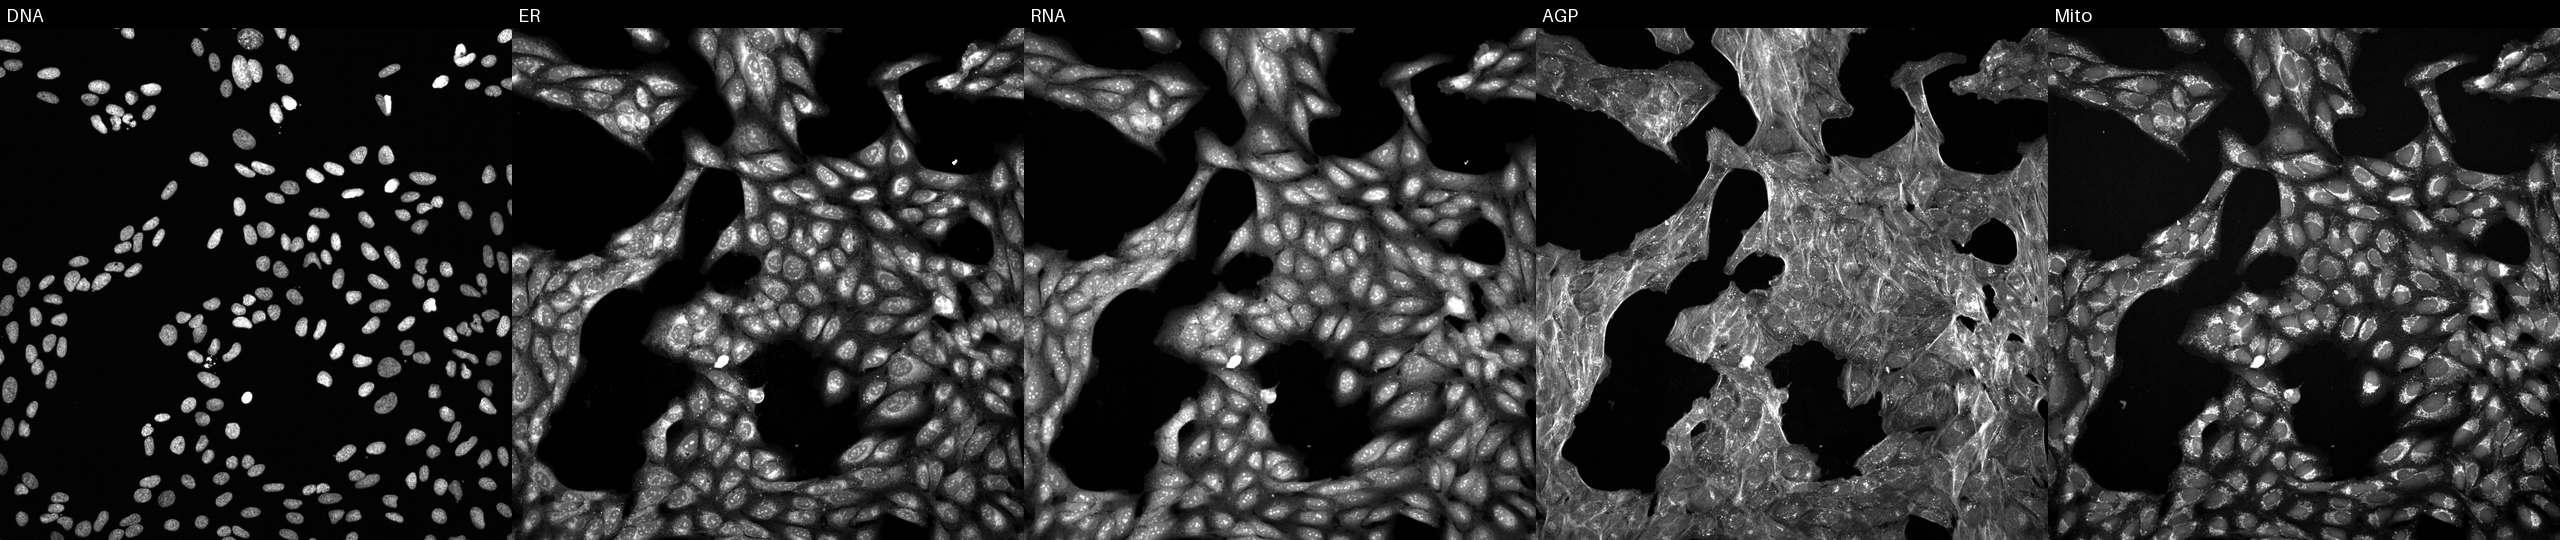
High-content fluorescence microscopy (Cell Painting). Cell line: U2OS. Perturbation: treated with a small-molecule compound. Channels (left→right): Hoechst 33342, concanavalin A, SYTO 14, phalloidin and WGA, MitoTracker. Source 6, plate 110000293093, well P01.